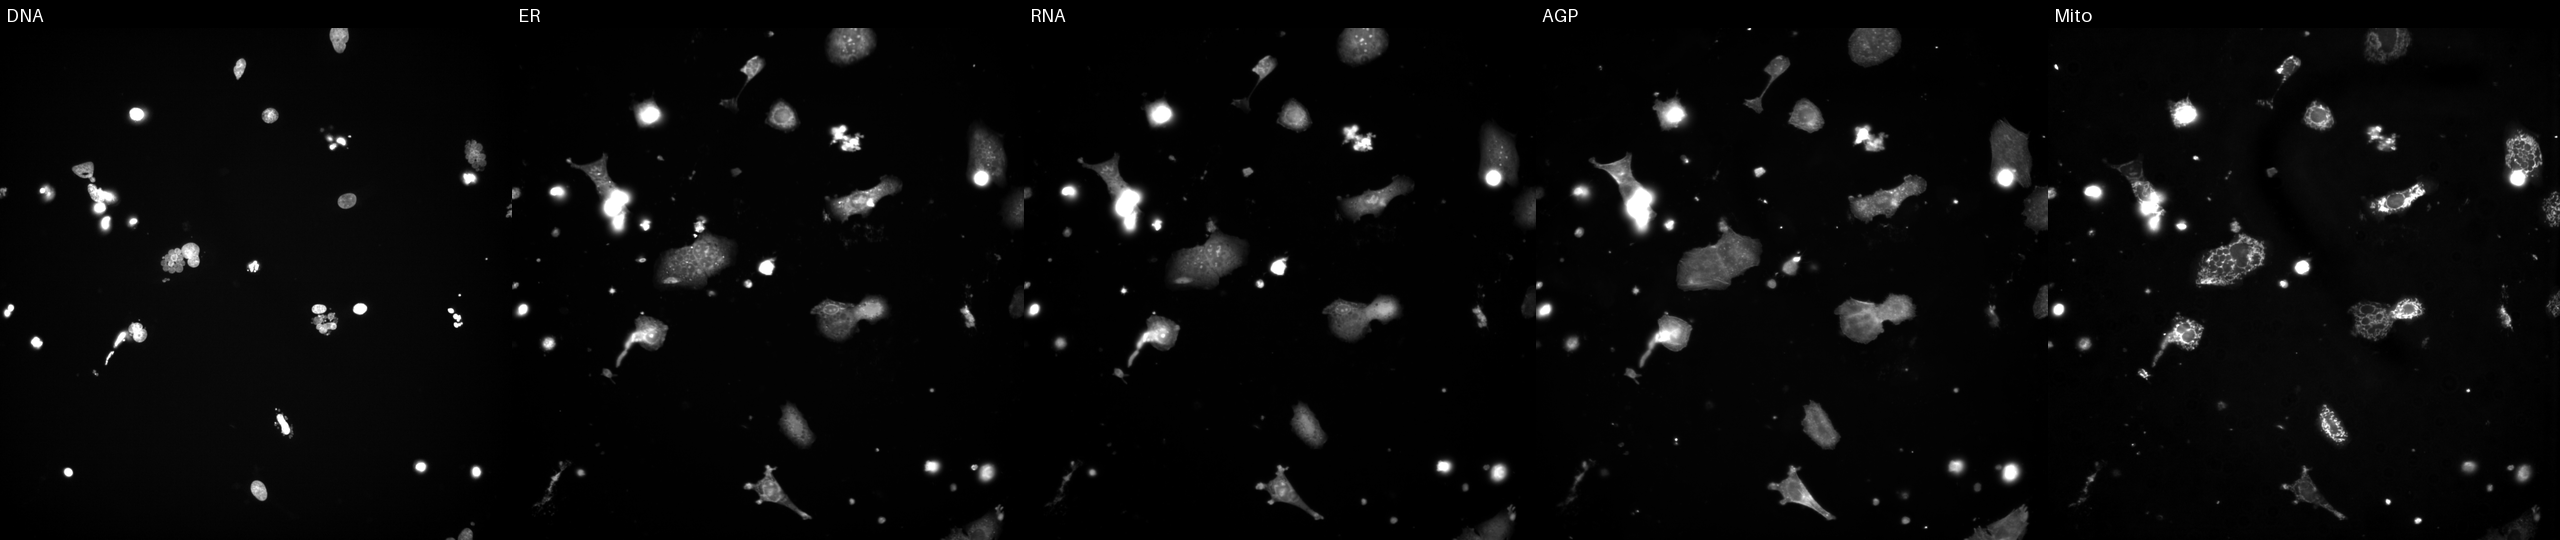
High-content fluorescence microscopy (Cell Painting). Cell line: U2OS. Perturbation: perturbed with a small-molecule compound (InChIKey VSVFLGPUZJTBSD-UHFFFAOYSA-N) (JUMP id JCP2022_096054). The five panels, left to right, show DNA, ER, RNA, AGP, and Mito.